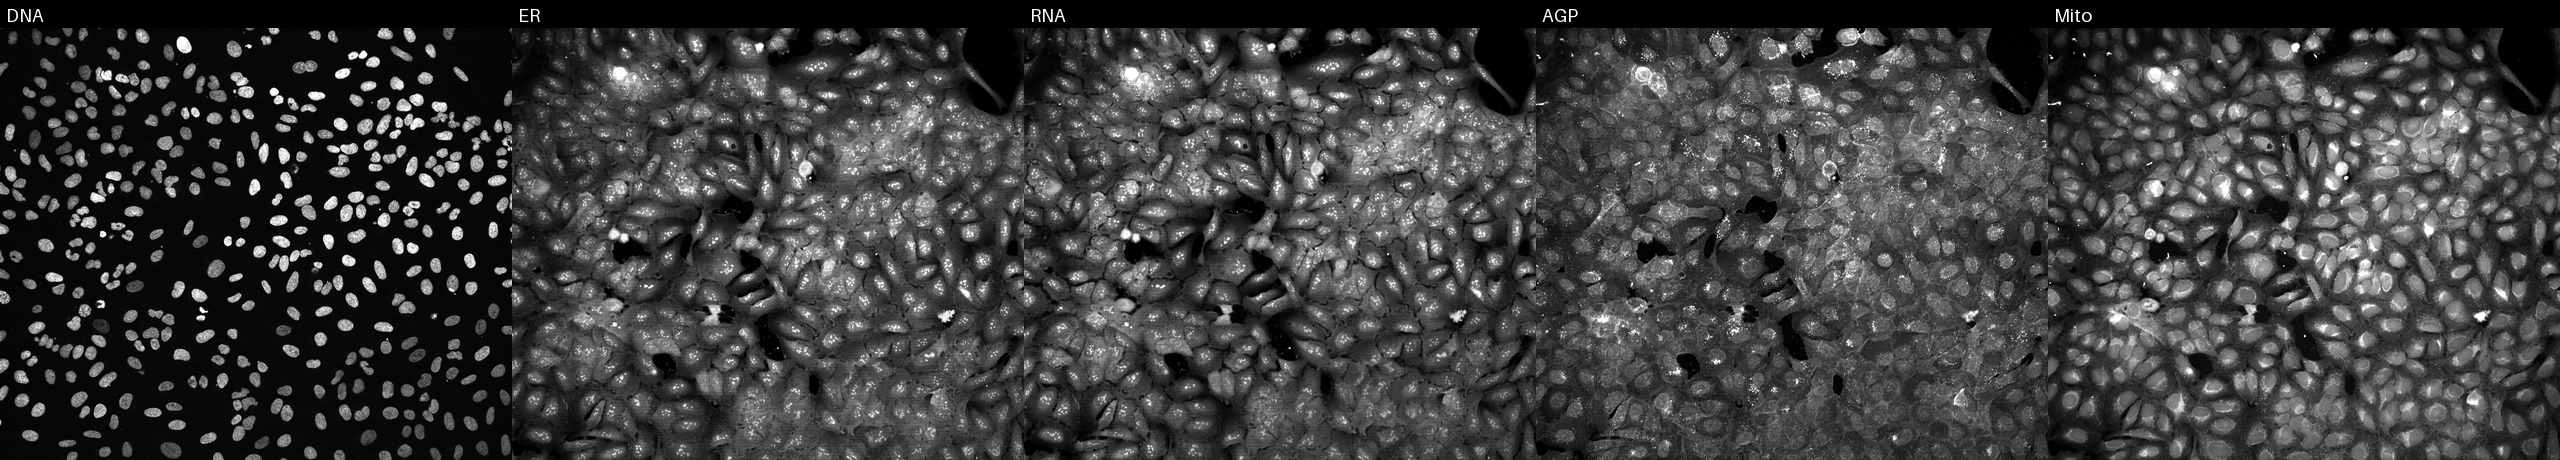
Five-channel Cell Painting image of U2OS cells CRISPR-edited to disrupt ESM1 (JUMP id JCP2022_802181). Panels show, left to right, Hoechst 33342, concanavalin A, SYTO 14, phalloidin and WGA, MitoTracker.